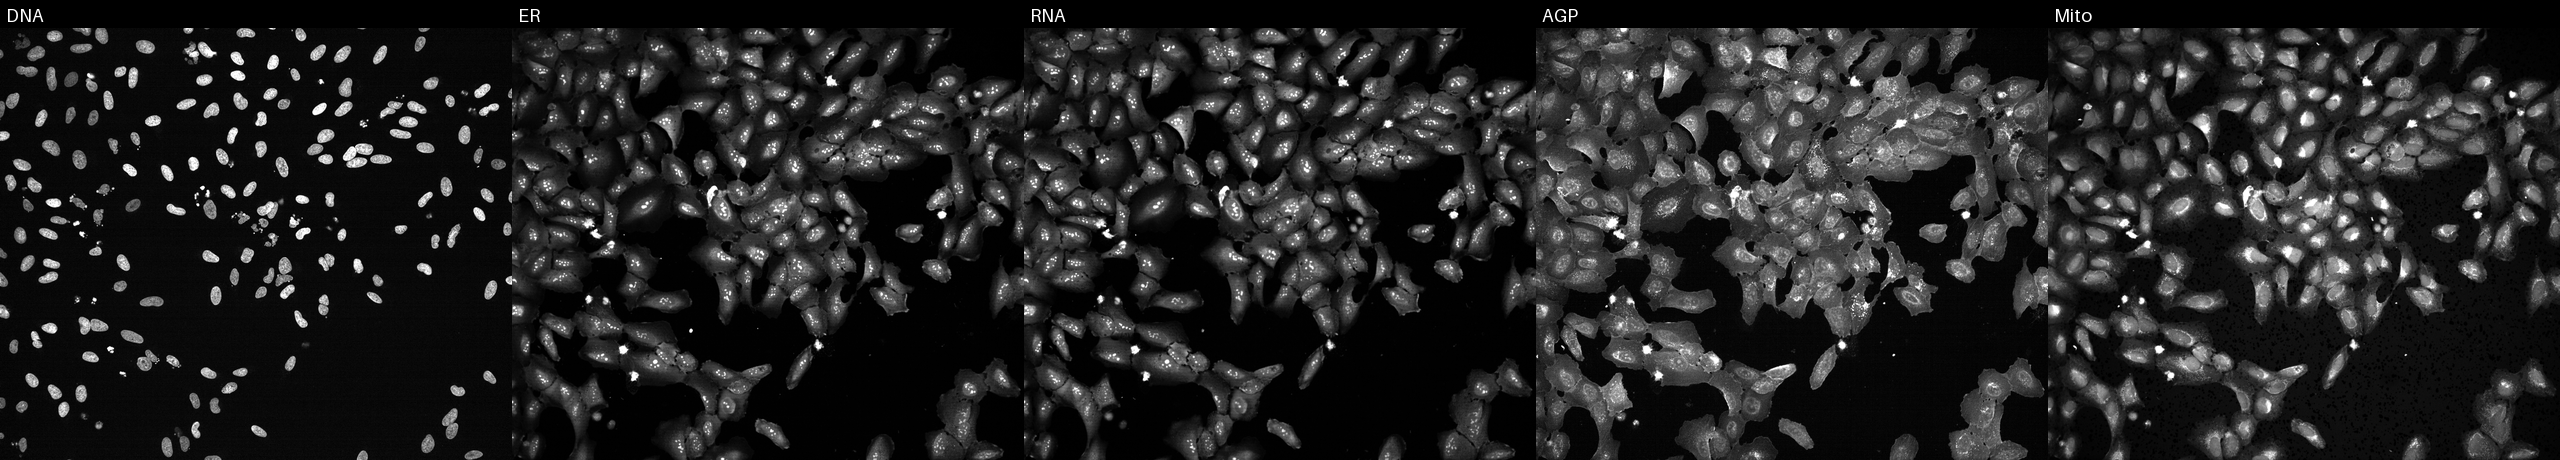
This image strip shows the five Cell Painting channels for a single field of U2OS cells treated with TC-S-7004 (positive-control compound). From left to right: DNA (nuclei); ER (endoplasmic reticulum); RNA (nucleoli and cytoplasmic RNA); AGP (actin cytoskeleton, Golgi, and plasma membrane); Mito (mitochondria).